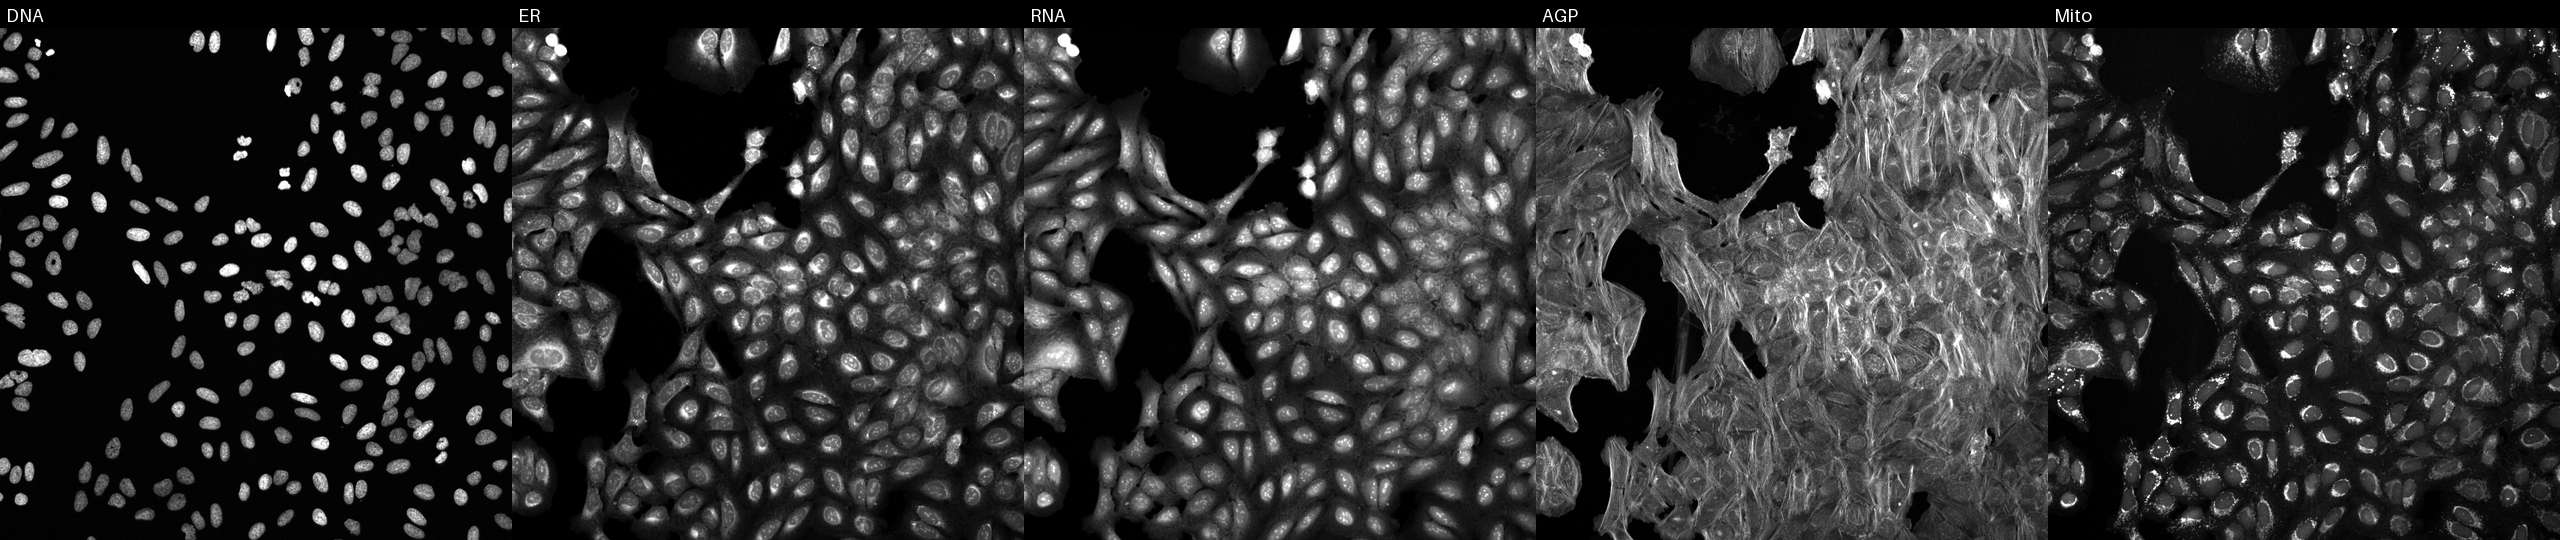
High-content fluorescence microscopy (Cell Painting). Cell line: U2OS. Perturbation: exposed to DMSO alone as a negative control. Channels (left→right): DNA (nuclei); ER (endoplasmic reticulum); RNA (nucleoli and cytoplasmic RNA); AGP (actin cytoskeleton, Golgi, and plasma membrane); Mito (mitochondria).